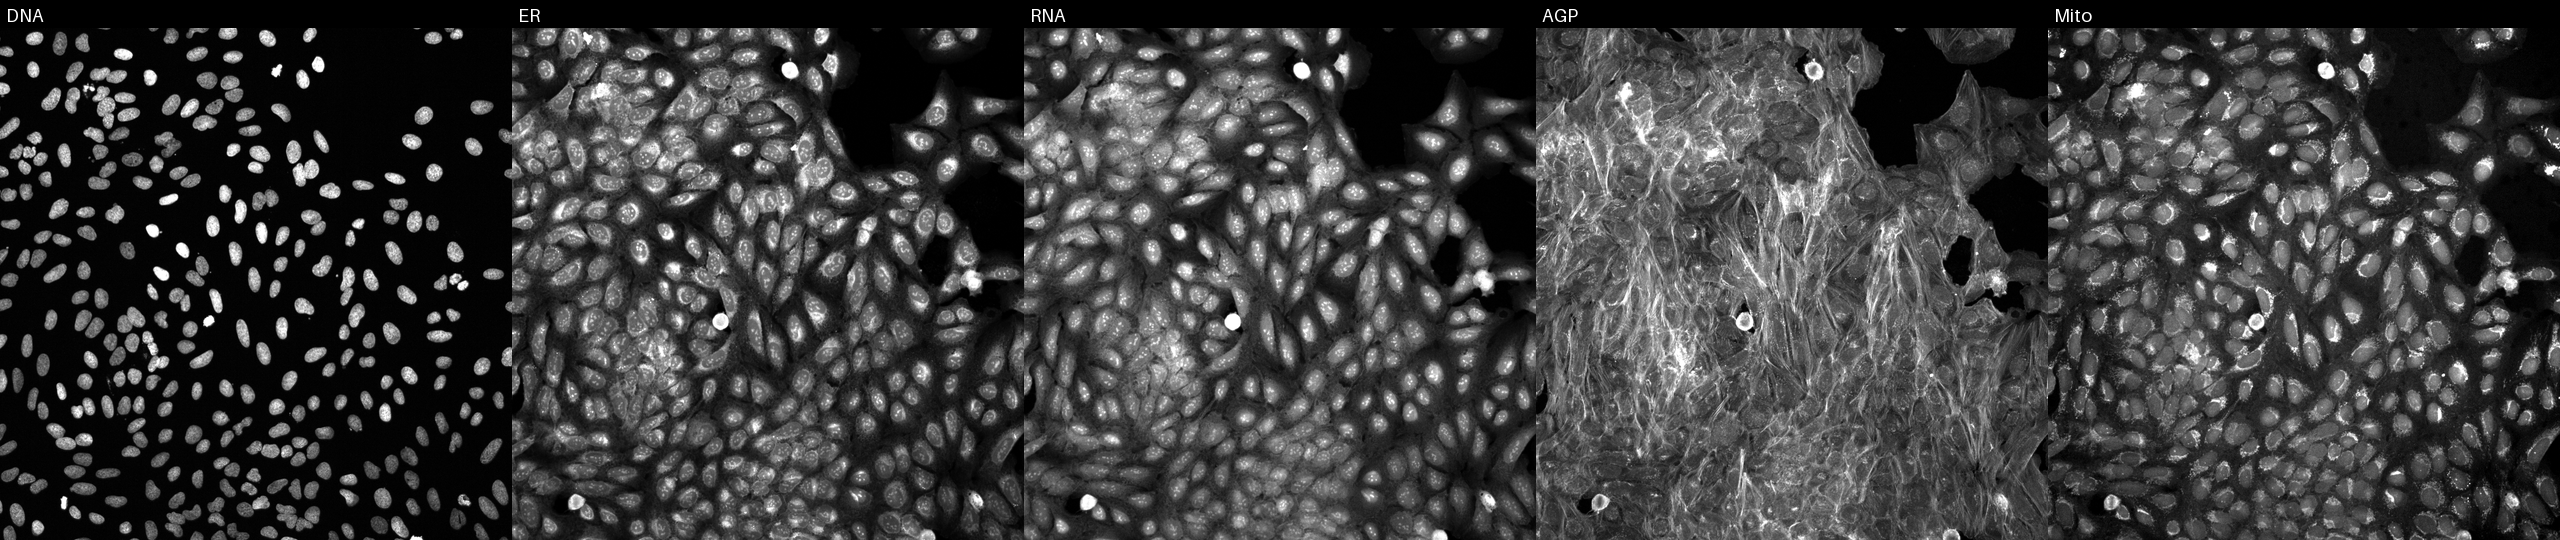
Panels show, left to right, DNA, ER, RNA, AGP, and Mito. U2OS osteosarcoma cells perturbed with a small-molecule compound (InChIKey MQQNFDZXWVTQEH-UHFFFAOYSA-N). Cell Painting assay, JUMP-CP dataset.